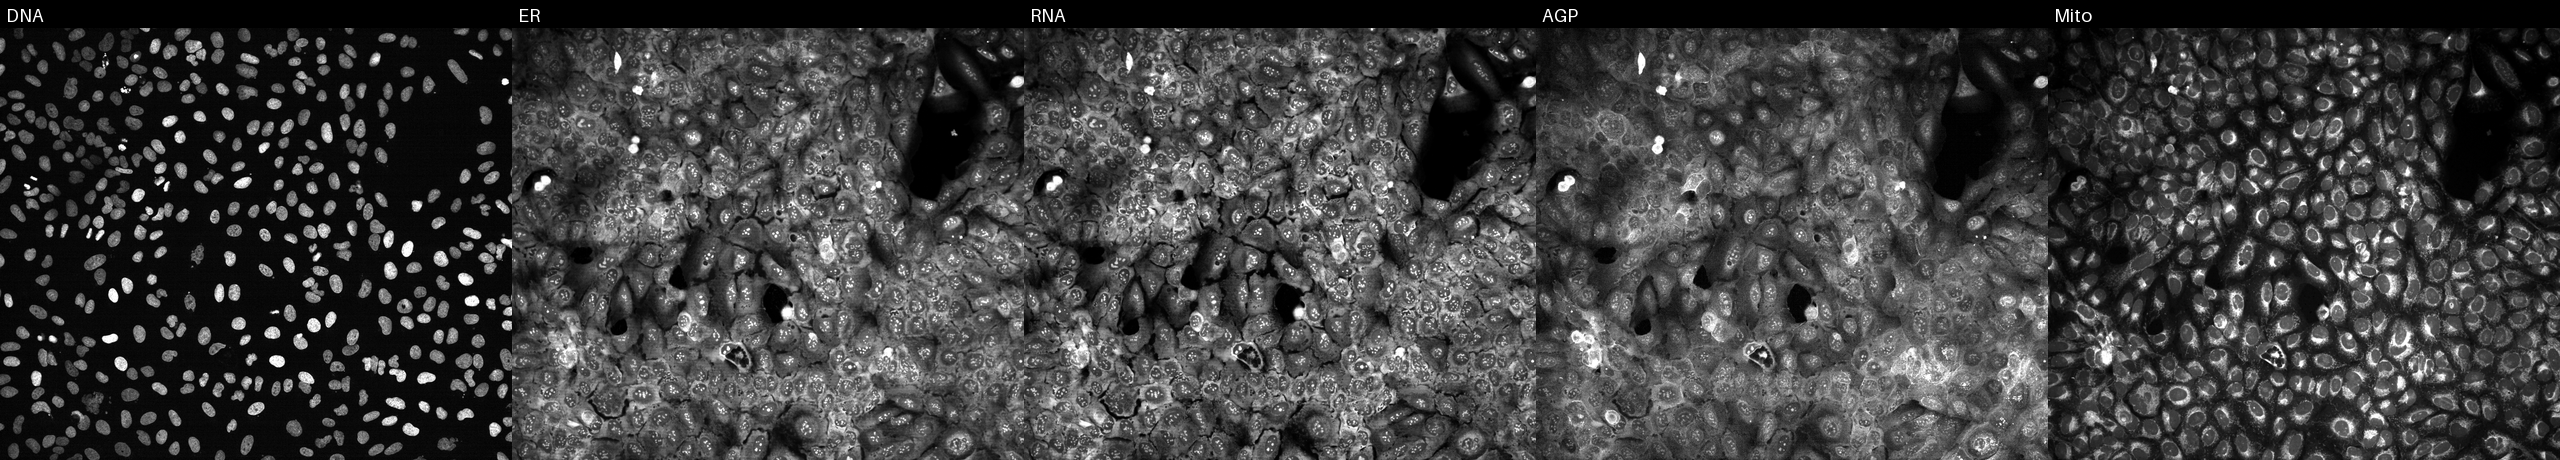
Five-channel Cell Painting image of U2OS cells CRISPR-edited to disrupt QPRT (JUMP id JCP2022_805734). Panels show, left to right, DNA (nuclei); ER (endoplasmic reticulum); RNA (nucleoli and cytoplasmic RNA); AGP (actin cytoskeleton, Golgi, and plasma membrane); Mito (mitochondria).